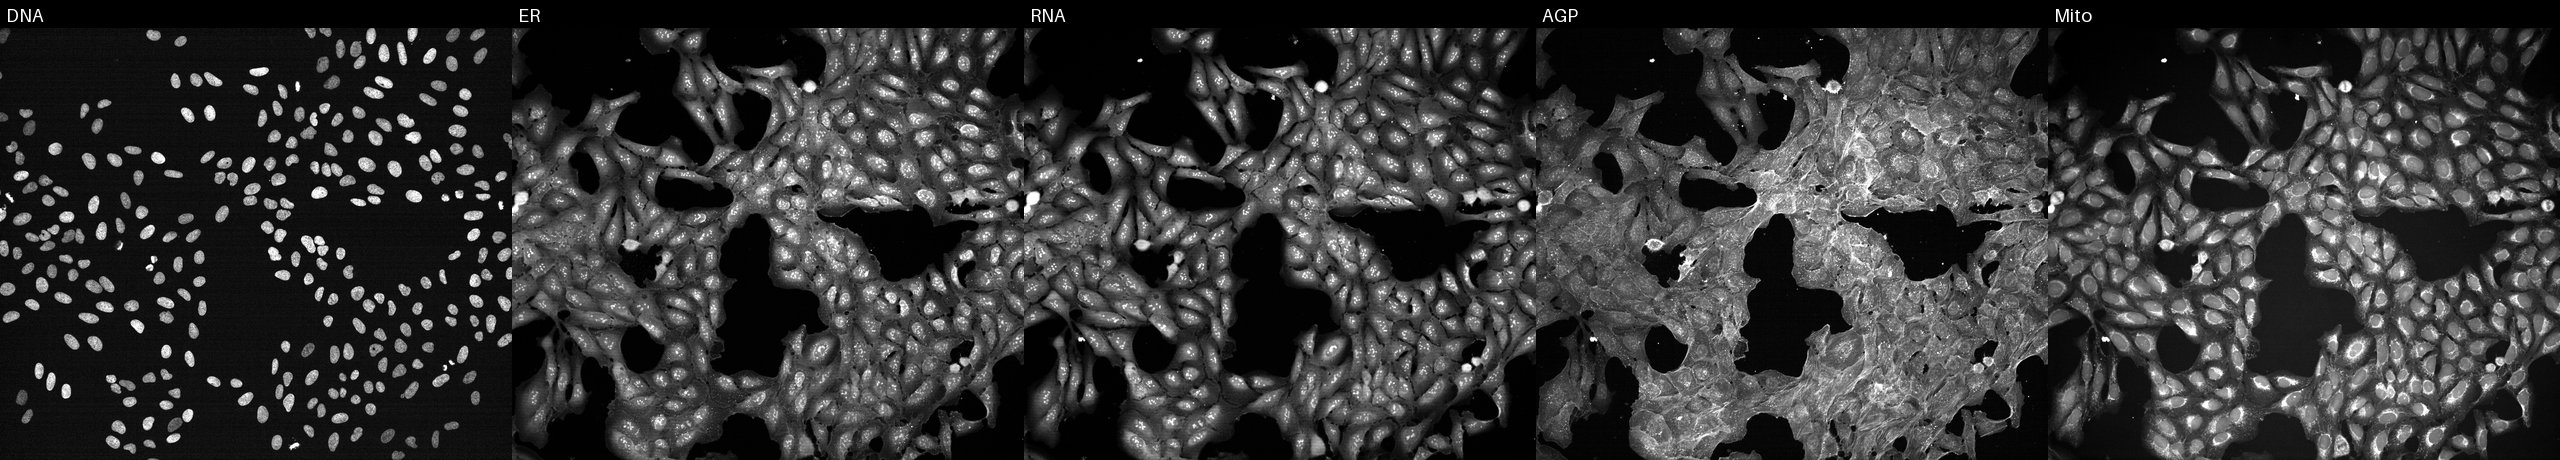
JUMP Cell Painting — TARGET2 plate. U2OS cells exposed to a small-molecule compound. The five panels, left to right, show Hoechst 33342, concanavalin A, SYTO 14, phalloidin and WGA, MitoTracker. Source 7, plate CP2-SC1-25, well A22.